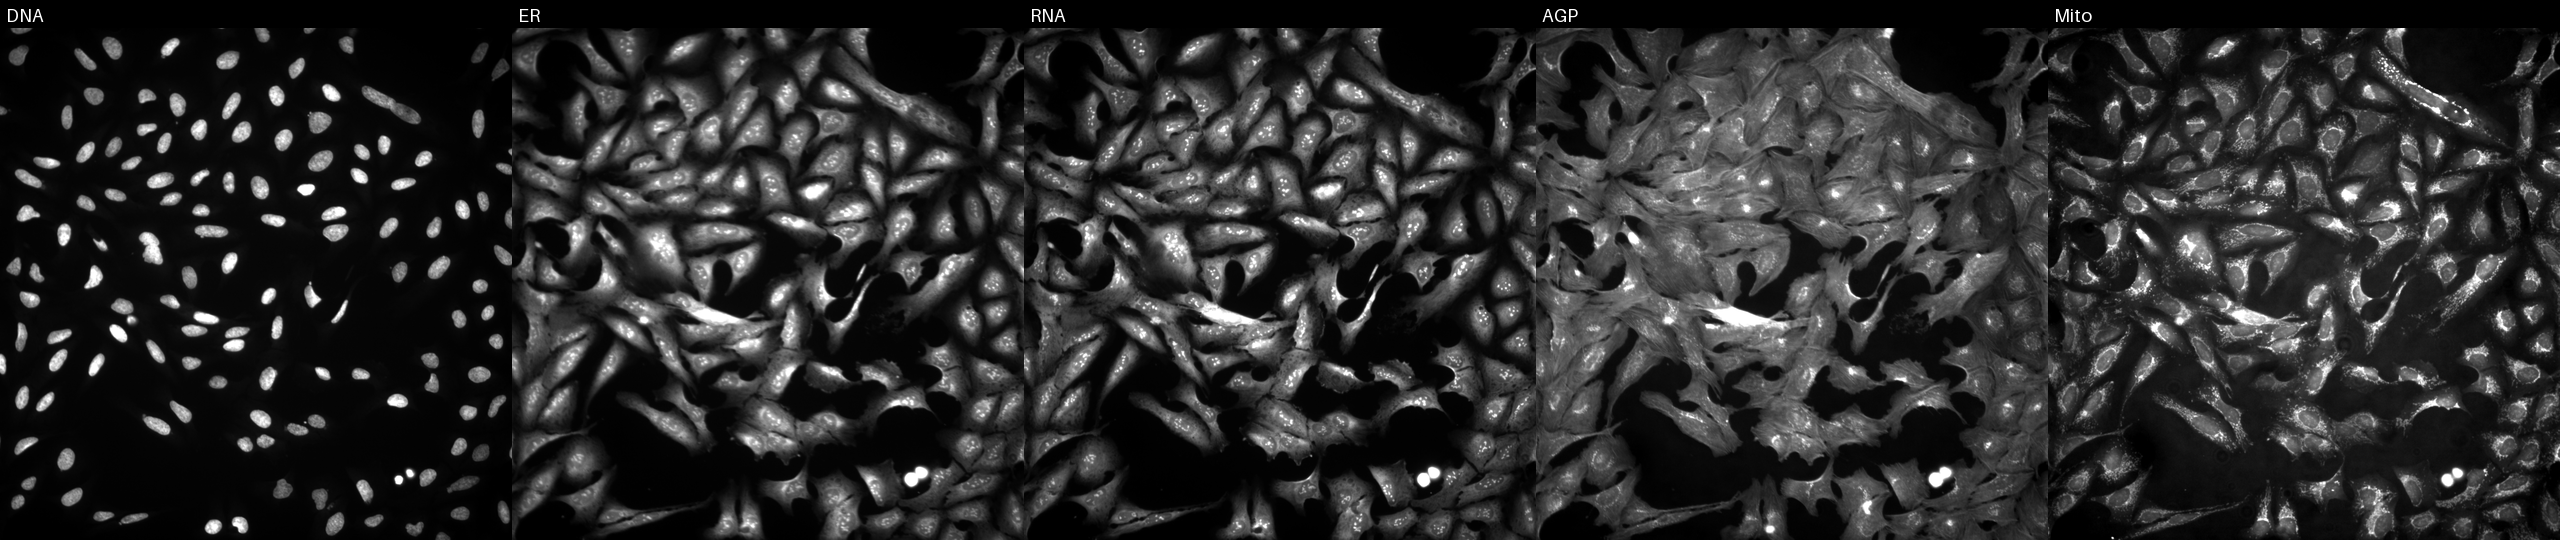
From left to right: DNA (nuclei); ER (endoplasmic reticulum); RNA (nucleoli and cytoplasmic RNA); AGP (actin cytoskeleton, Golgi, and plasma membrane); Mito (mitochondria). U2OS osteosarcoma cells with FAM122B overexpressed (ORF). Cell Painting assay, JUMP-CP dataset. Source 4, plate BR00124784, well H04.